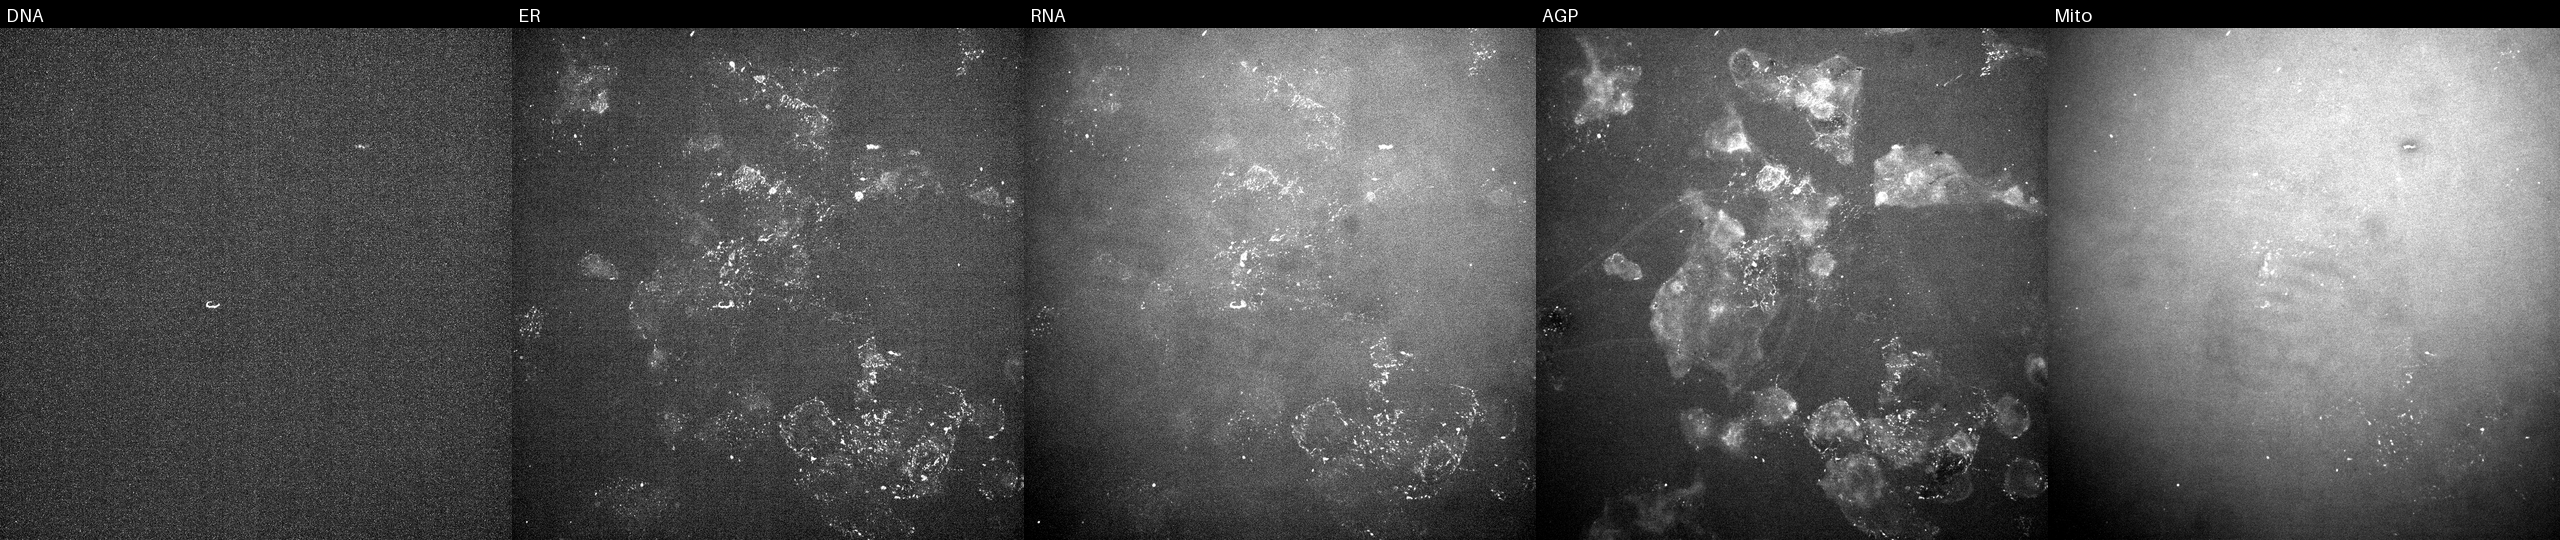
U2OS cells, Cell Painting assay, perturbed with a small-molecule compound (InChIKey RXWNCPJZOCPEPQ-UHFFFAOYSA-N) [SMILES: COc1ccc(CC(N)C(=O)NC2C(CO)OC(n3cnc4c(N(C)C)ncnc43)C2O)cc1]. Panels show, left to right, DNA (nuclei); ER (endoplasmic reticulum); RNA (nucleoli and cytoplasmic RNA); AGP (actin cytoskeleton, Golgi, and plasma membrane); Mito (mitochondria). Each panel is percentile-stretched 16-bit fluorescence.